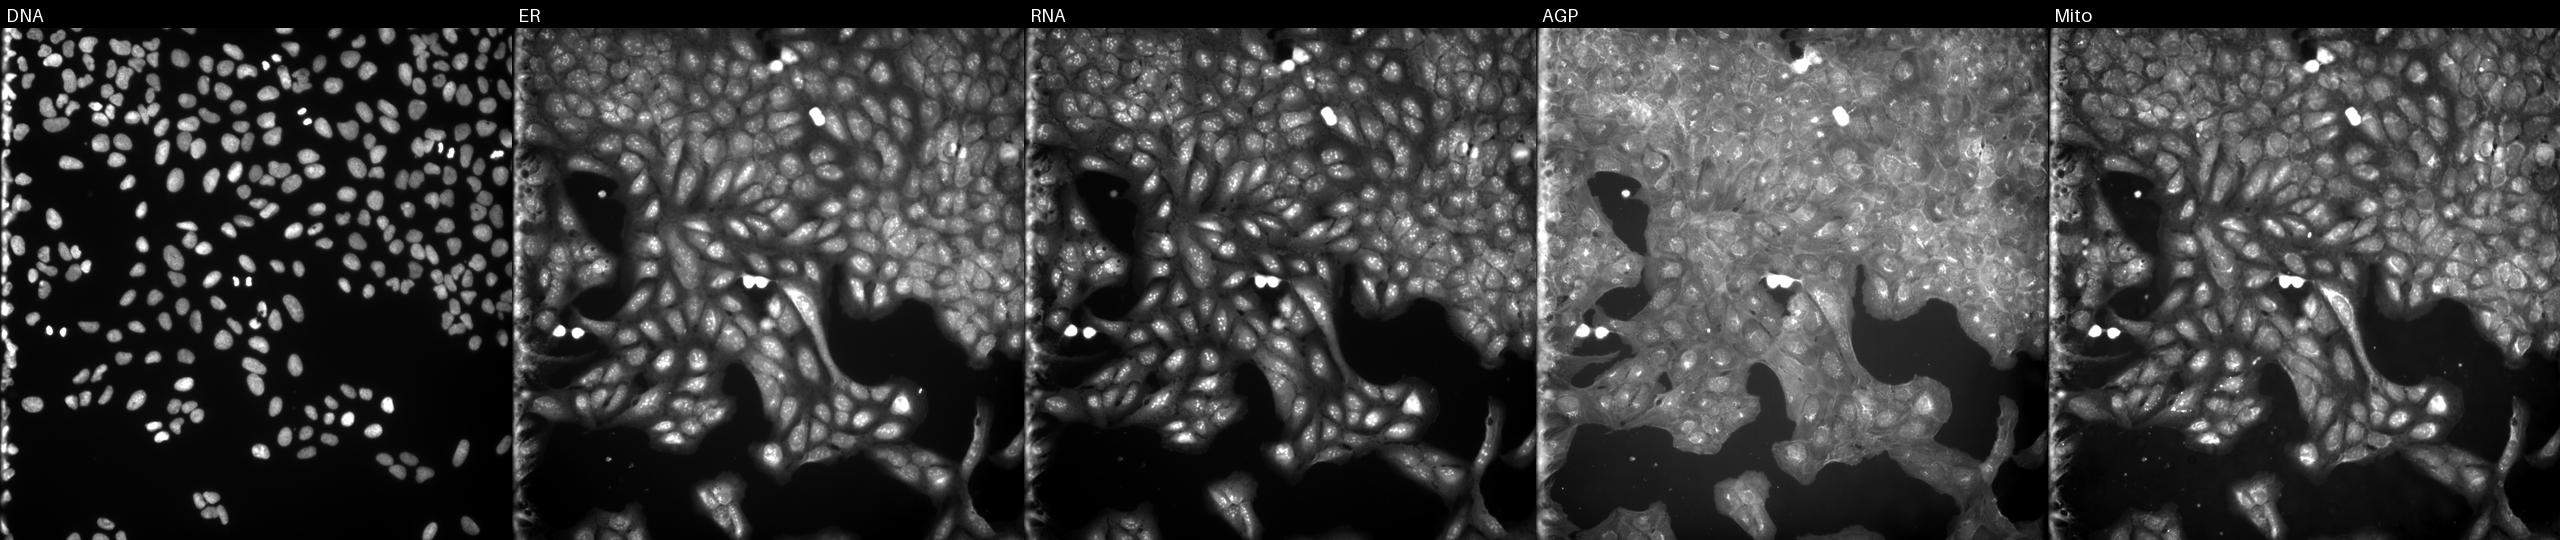
U2OS cells, Cell Painting assay, perturbed with a small-molecule compound (JUMP id JCP2022_027495). Channels (left→right): DNA, ER, RNA, AGP, and Mito. Each panel is percentile-stretched 16-bit fluorescence.